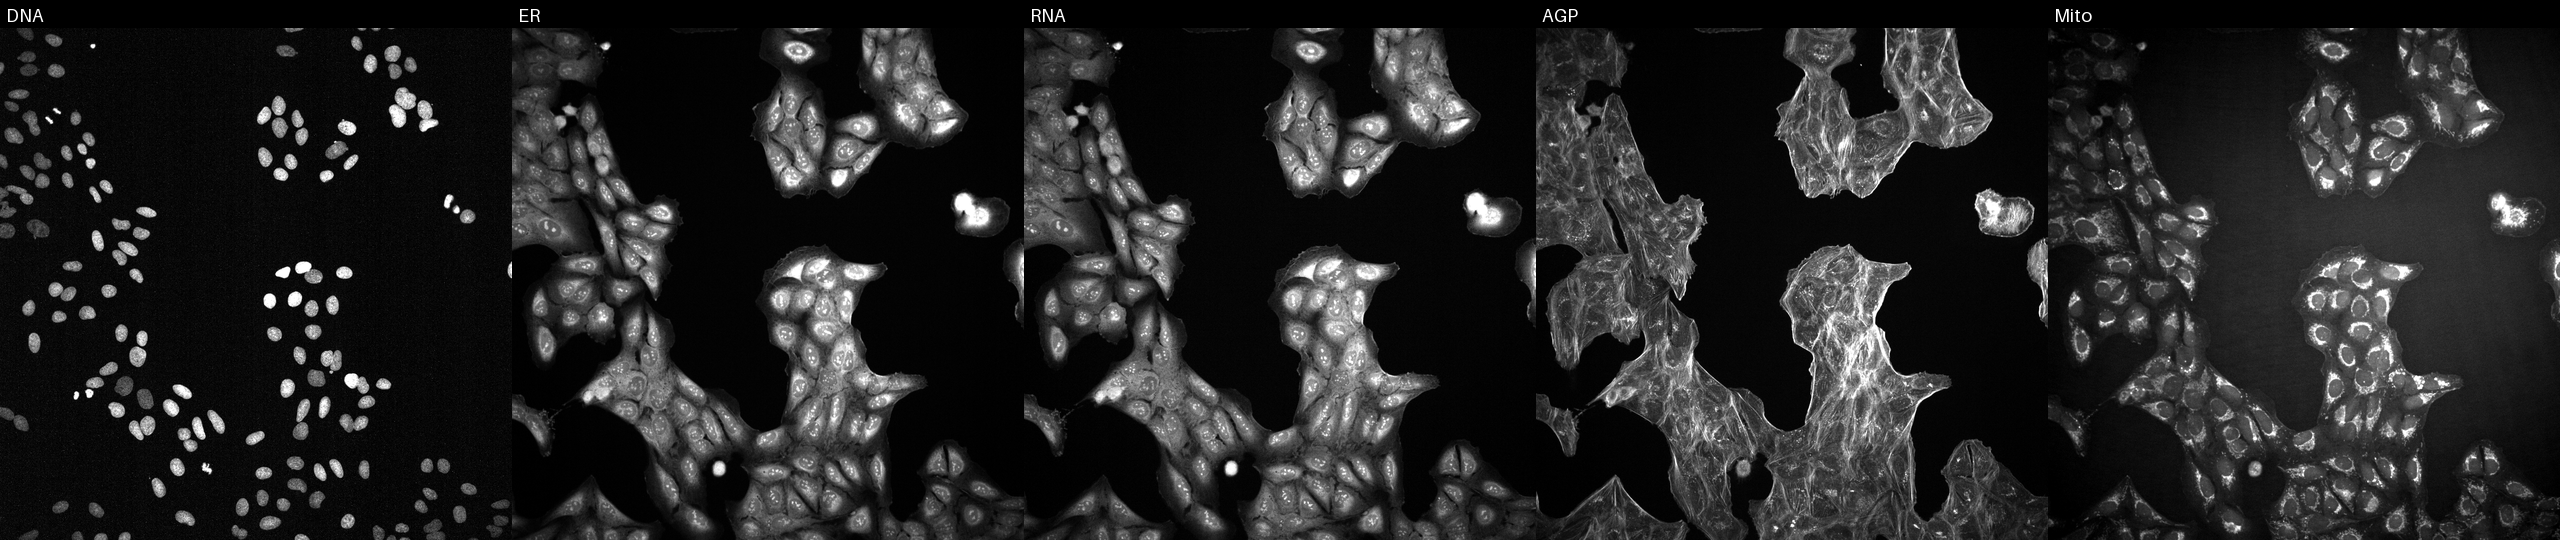
JUMP Cell Painting — TARGET2 plate. U2OS cells treated with a small-molecule compound (InChIKey ZQPXNYLXYNRFNP-UHFFFAOYSA-N) (JUMP id JCP2022_115049). Panels show, left to right, Hoechst 33342, concanavalin A, SYTO 14, phalloidin and WGA, MitoTracker. Source 2, plate 1053599503, well C14.